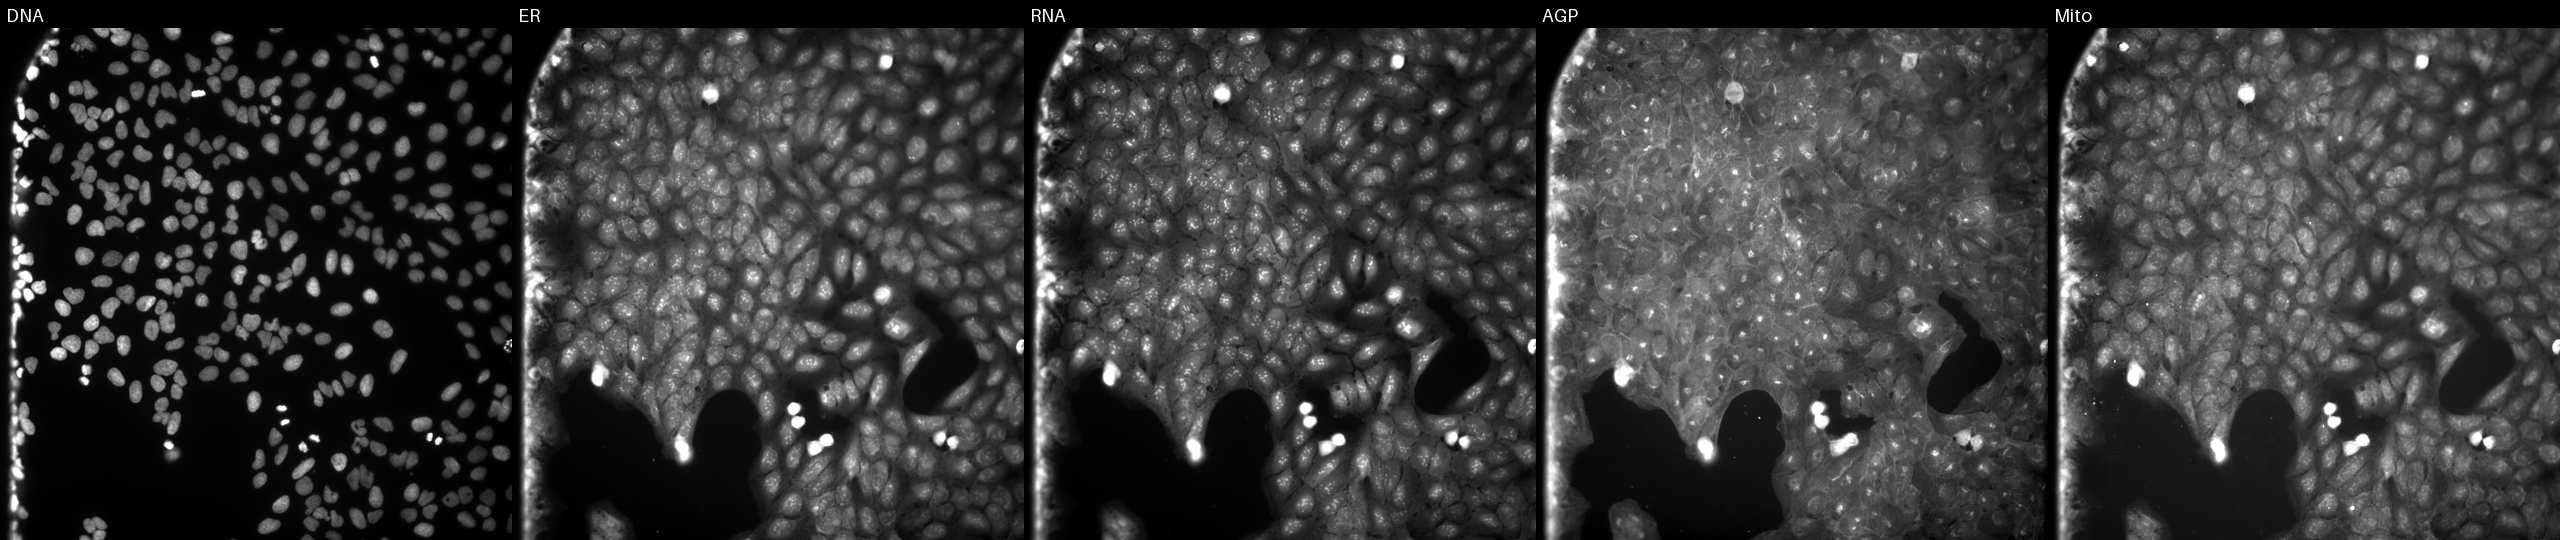
The five panels, left to right, show Hoechst 33342, concanavalin A, SYTO 14, phalloidin and WGA, MitoTracker. U2OS osteosarcoma cells perturbed with a small-molecule compound (InChIKey UTQNZQXREZQZIG-UHFFFAOYSA-N). Cell Painting assay, JUMP-CP dataset.